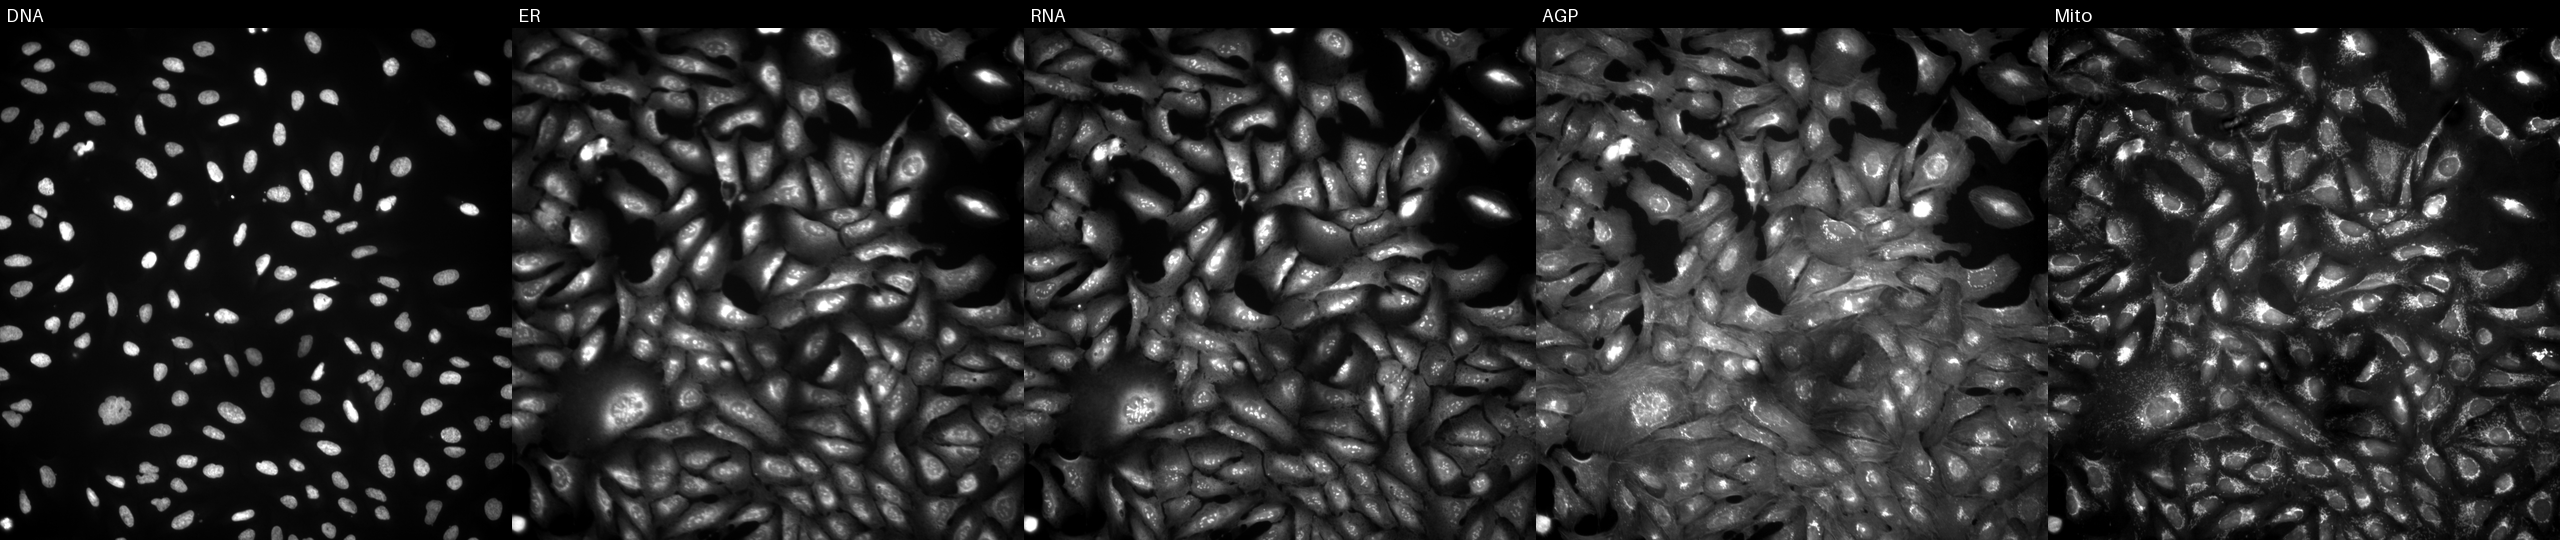
U2OS cells, Cell Painting assay, with RTP3 overexpressed (ORF) (JUMP id JCP2022_904010). Panels show, left to right, DNA, ER, RNA, AGP, and Mito. Each panel is percentile-stretched 16-bit fluorescence.